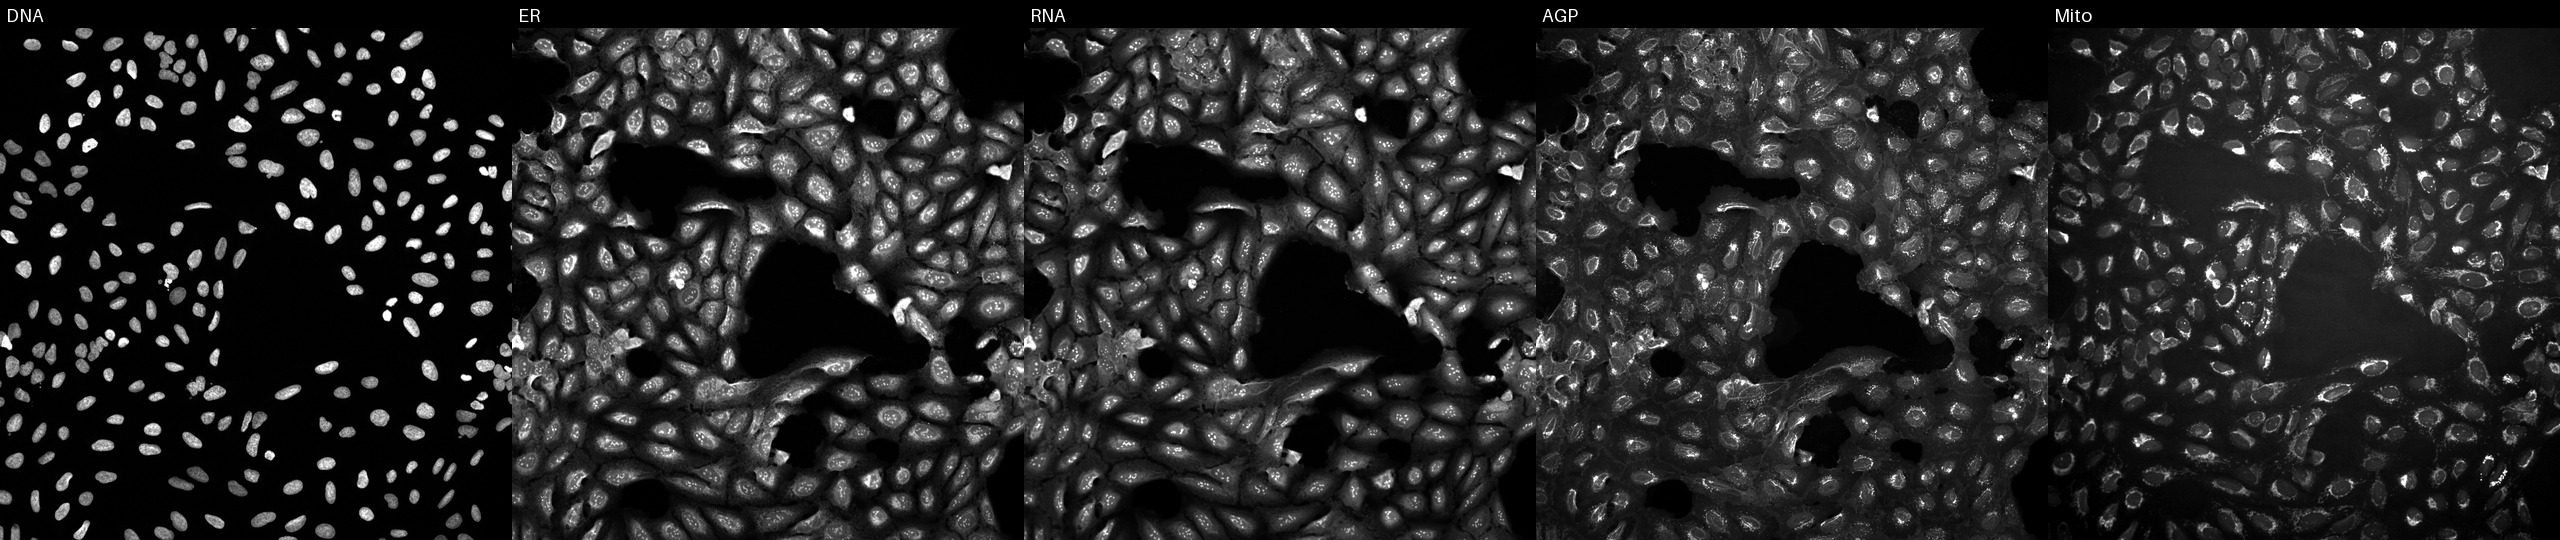
High-content fluorescence microscopy (Cell Painting). Cell line: U2OS. Perturbation: perturbed with a small-molecule compound (InChIKey JYLNVJYYQQXNEK-UHFFFAOYSA-N). From left to right: DNA (nuclei); ER (endoplasmic reticulum); RNA (nucleoli and cytoplasmic RNA); AGP (actin cytoskeleton, Golgi, and plasma membrane); Mito (mitochondria).